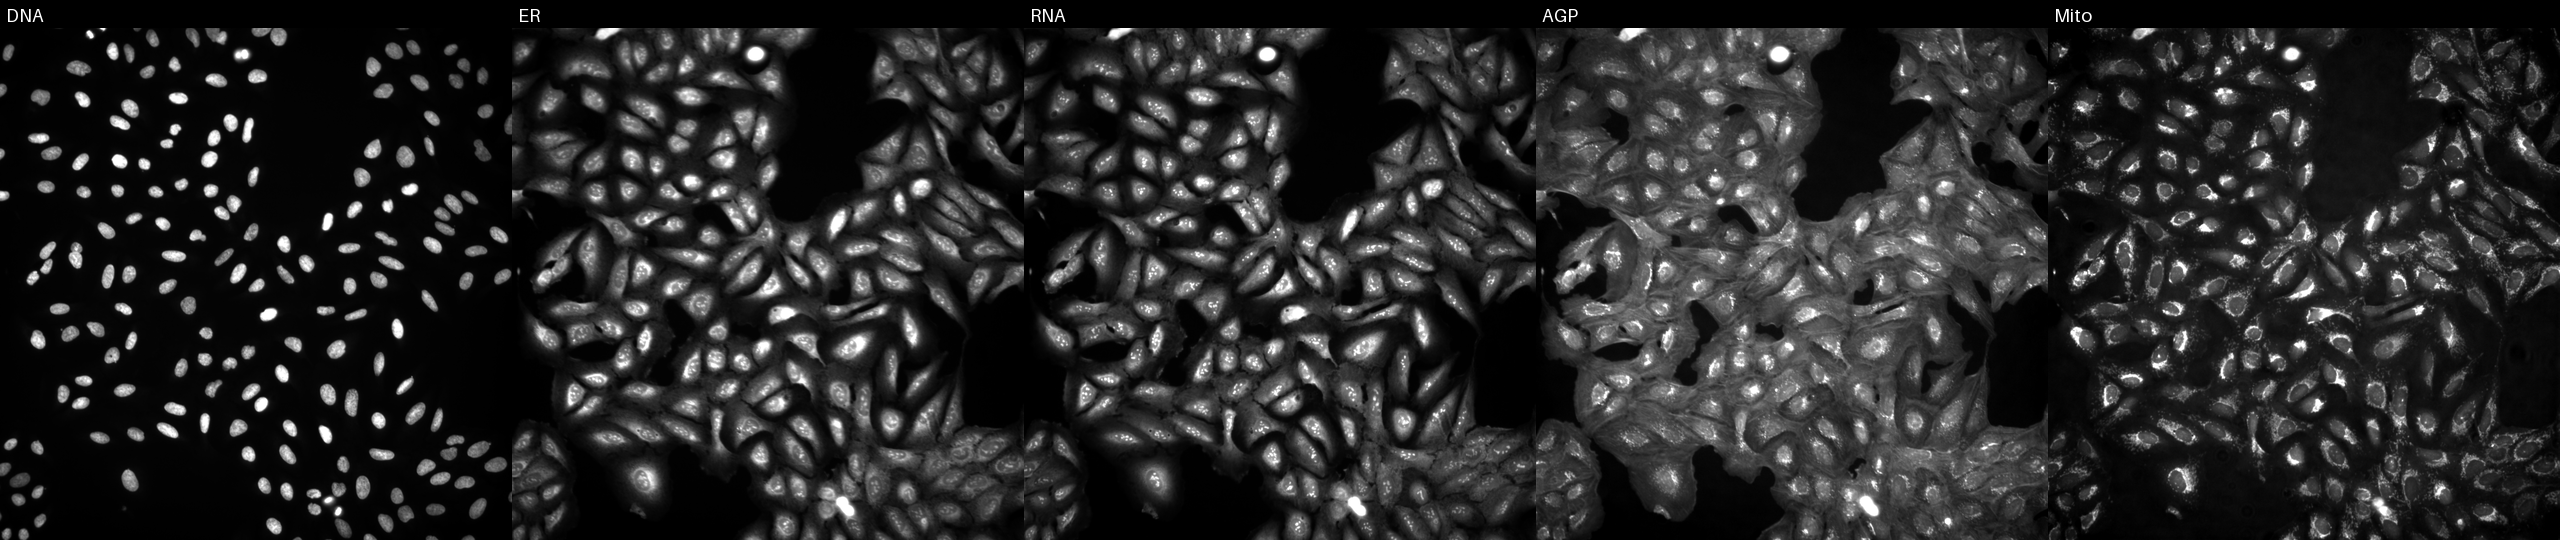
U2OS cells, Cell Painting assay, in an empty control well (no perturbation) (JUMP id JCP2022_999999). Panels show, left to right, DNA, ER, RNA, AGP, and Mito. Each panel is percentile-stretched 16-bit fluorescence.